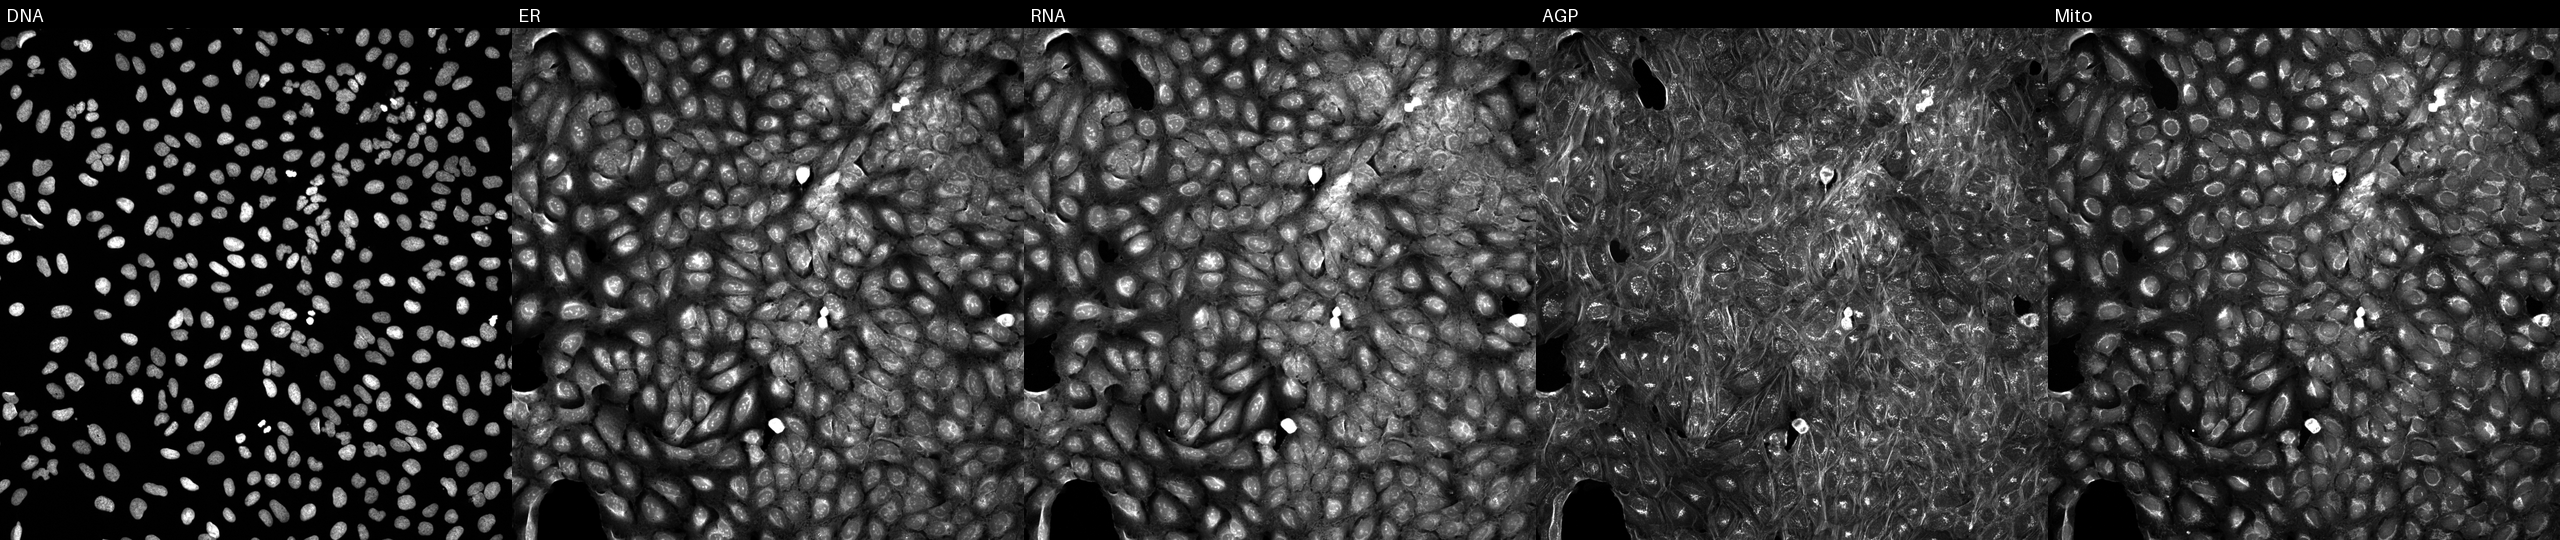
Five-channel Cell Painting image of U2OS cells exposed to a small-molecule compound [SMILES: CC(C)NC(=O)Nc1cccc(-c2noc(C3(c4ccccc4)CC3)n2)c1] (JUMP id JCP2022_099582). From left to right: Hoechst 33342, concanavalin A, SYTO 14, phalloidin and WGA, MitoTracker. Source 5, plate APTJUM106, well F09.